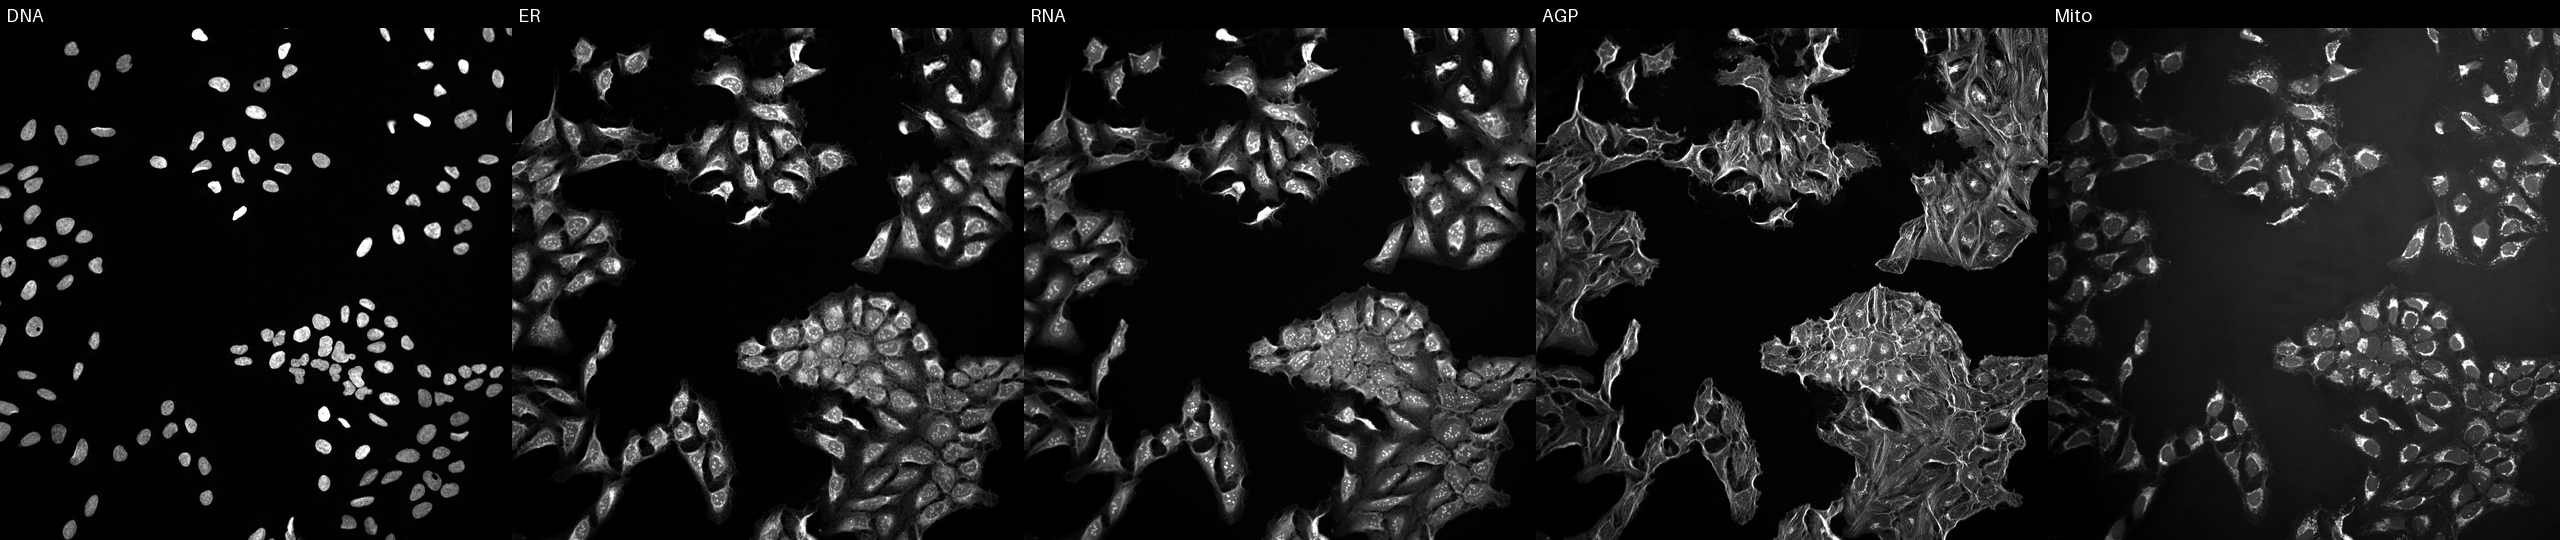
U2OS cells, Cell Painting assay, treated with a small-molecule compound (InChIKey NGTDJJKTGRNNAU-UHFFFAOYSA-N) [SMILES: OC(Cc1ccncc1)C(Cl)(Cl)Cl]. Channels (left→right): Hoechst 33342, concanavalin A, SYTO 14, phalloidin and WGA, MitoTracker. Each panel is percentile-stretched 16-bit fluorescence. Source 10, plate Dest210727-153003, well J16.